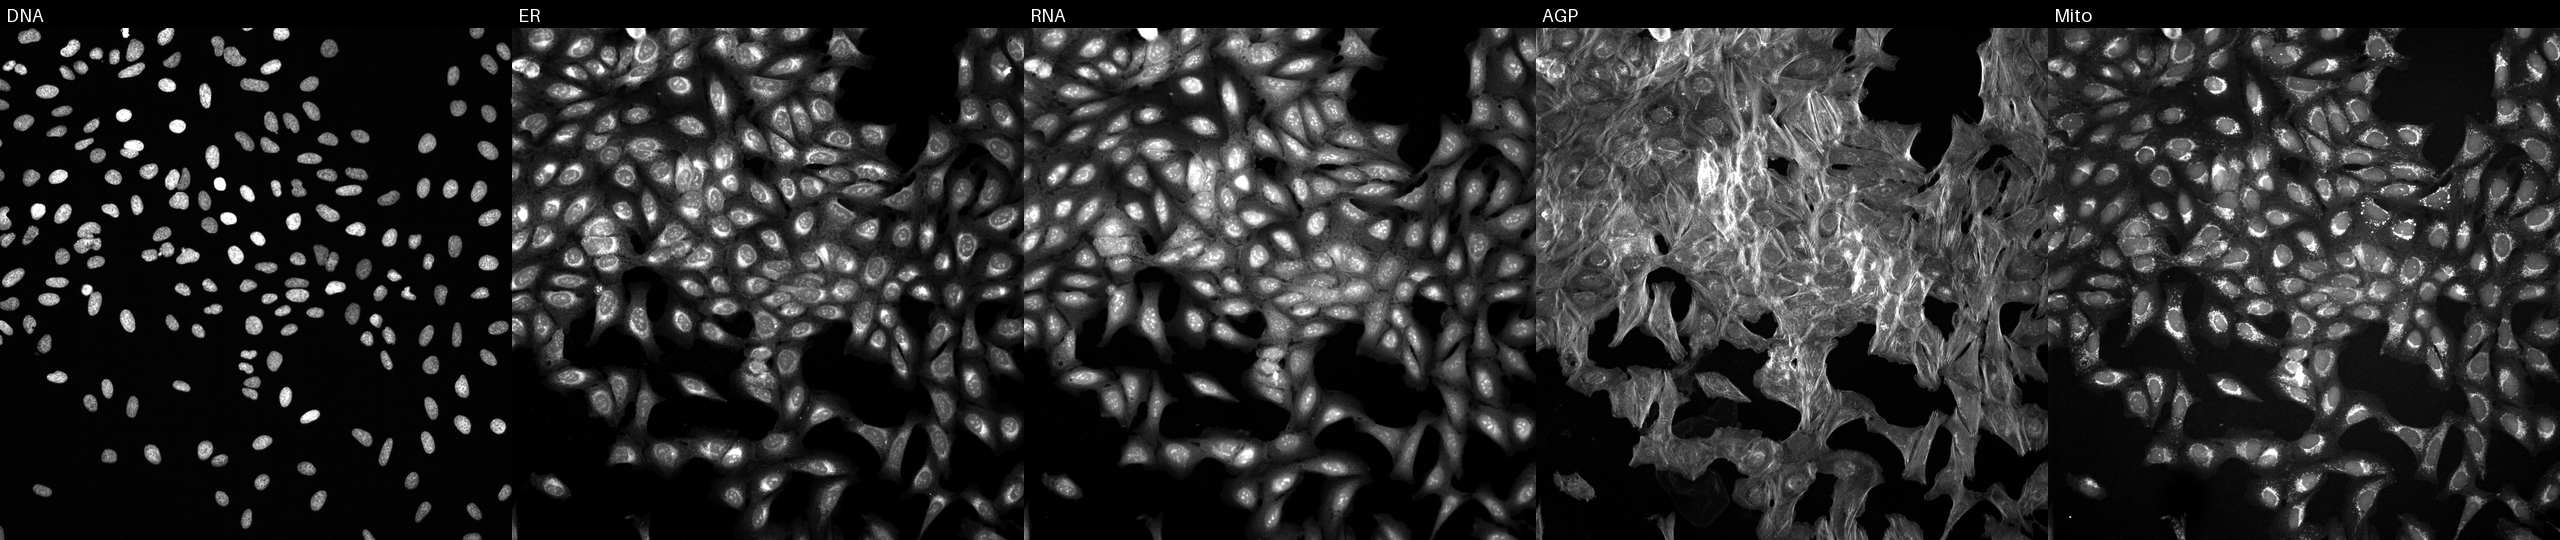
Five-channel Cell Painting image of U2OS cells treated with a small-molecule compound (InChIKey ALBKMJDFBZVHAK-UHFFFAOYSA-N). Panels show, left to right, DNA, ER, RNA, AGP, and Mito.